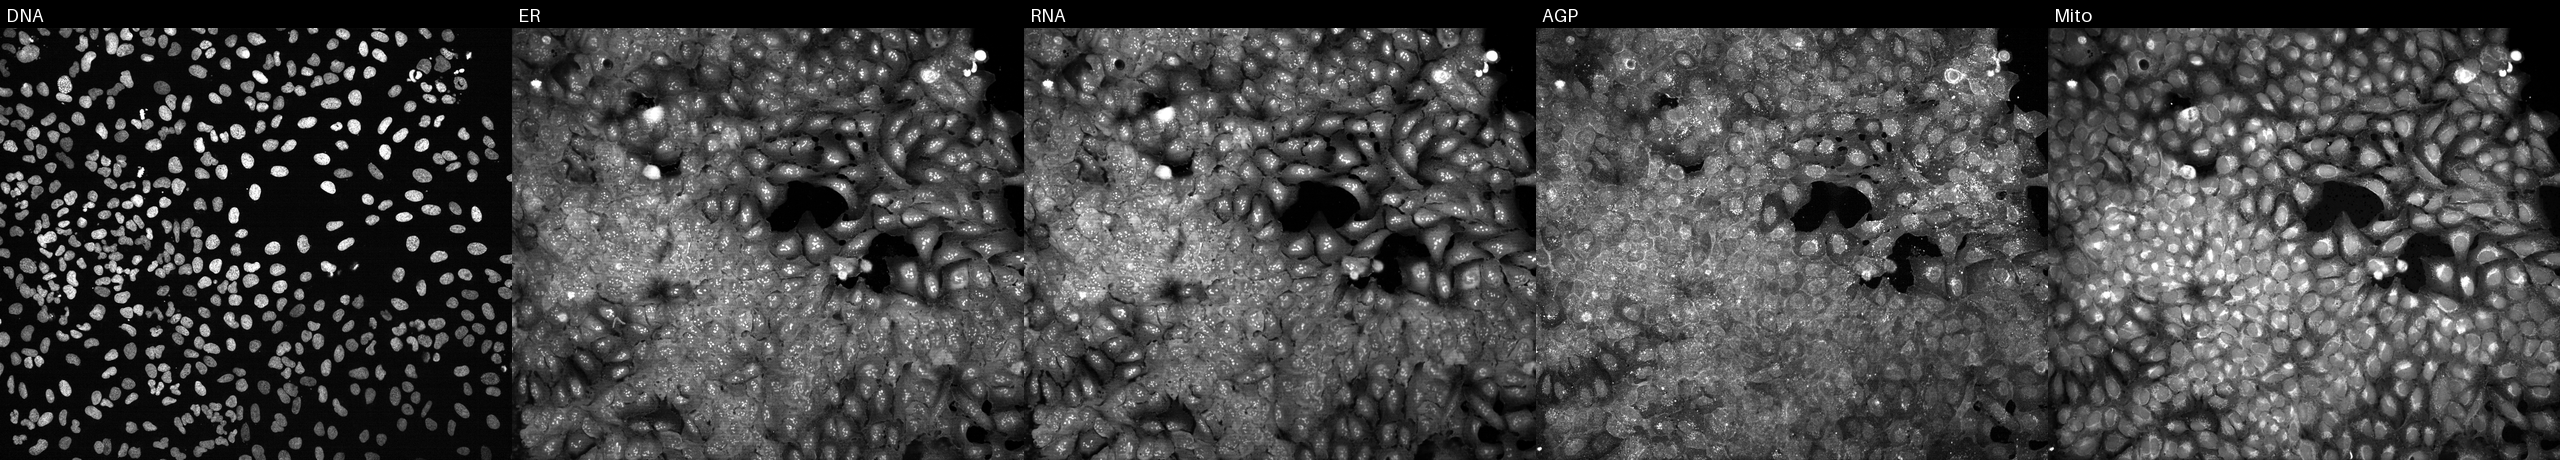
U2OS cells, Cell Painting assay, CRISPR-edited to disrupt AQP3 (JUMP id JCP2022_800541). Channels (left→right): DNA, ER, RNA, AGP, and Mito. Each panel is percentile-stretched 16-bit fluorescence.